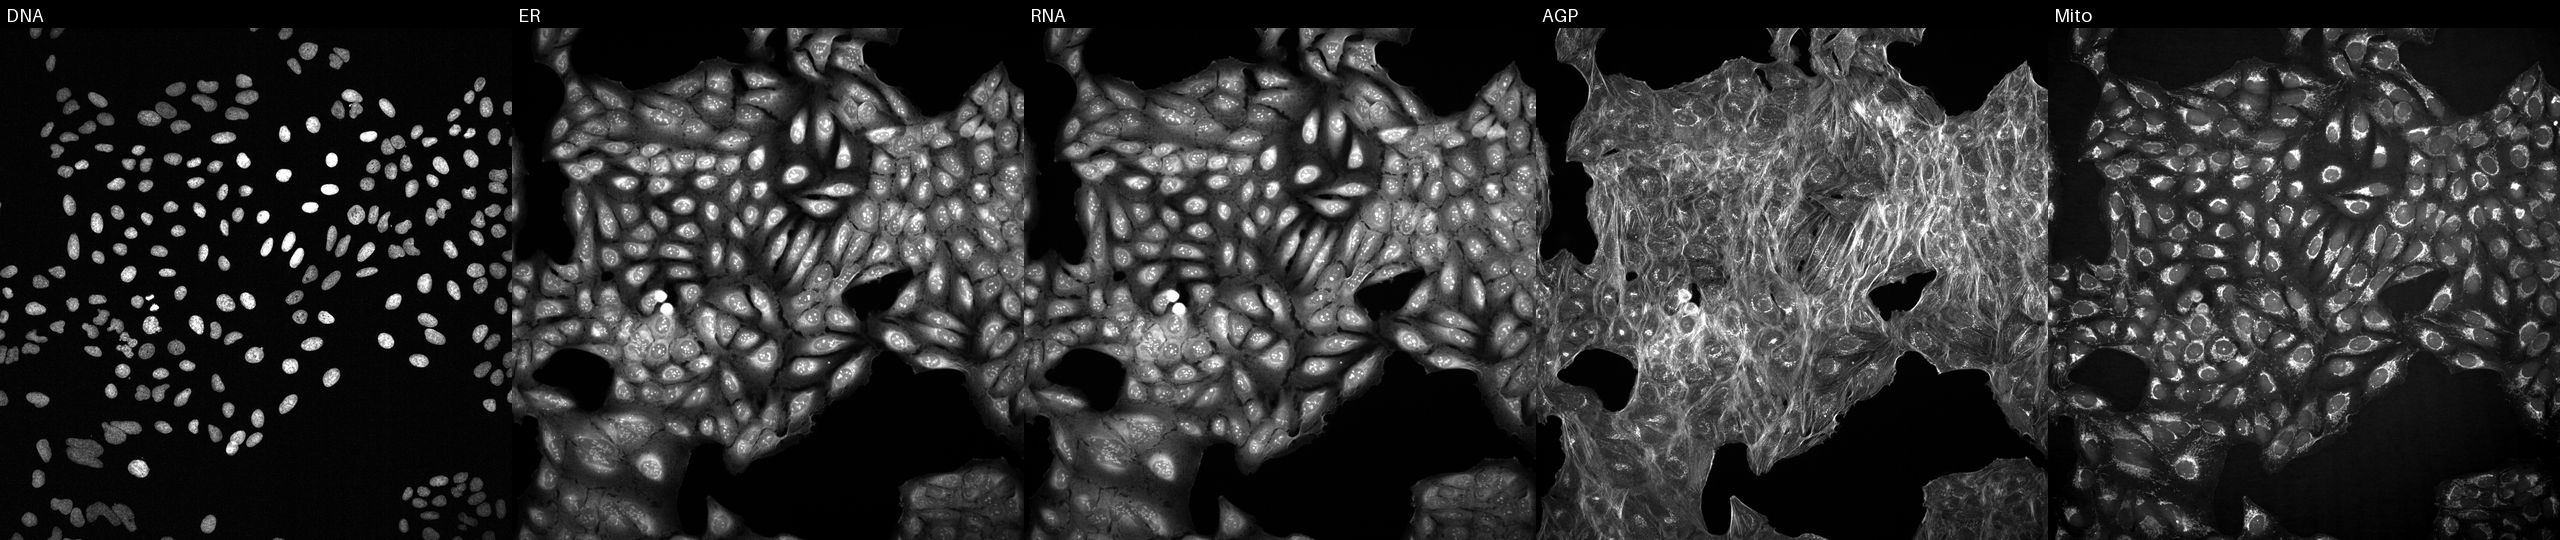
High-content fluorescence microscopy (Cell Painting). Cell line: U2OS. Perturbation: with an unidentified perturbation (not annotated in JUMP metadata). Channels (left→right): DNA (nuclei); ER (endoplasmic reticulum); RNA (nucleoli and cytoplasmic RNA); AGP (actin cytoskeleton, Golgi, and plasma membrane); Mito (mitochondria). Source 2, plate 1053601756, well B20.